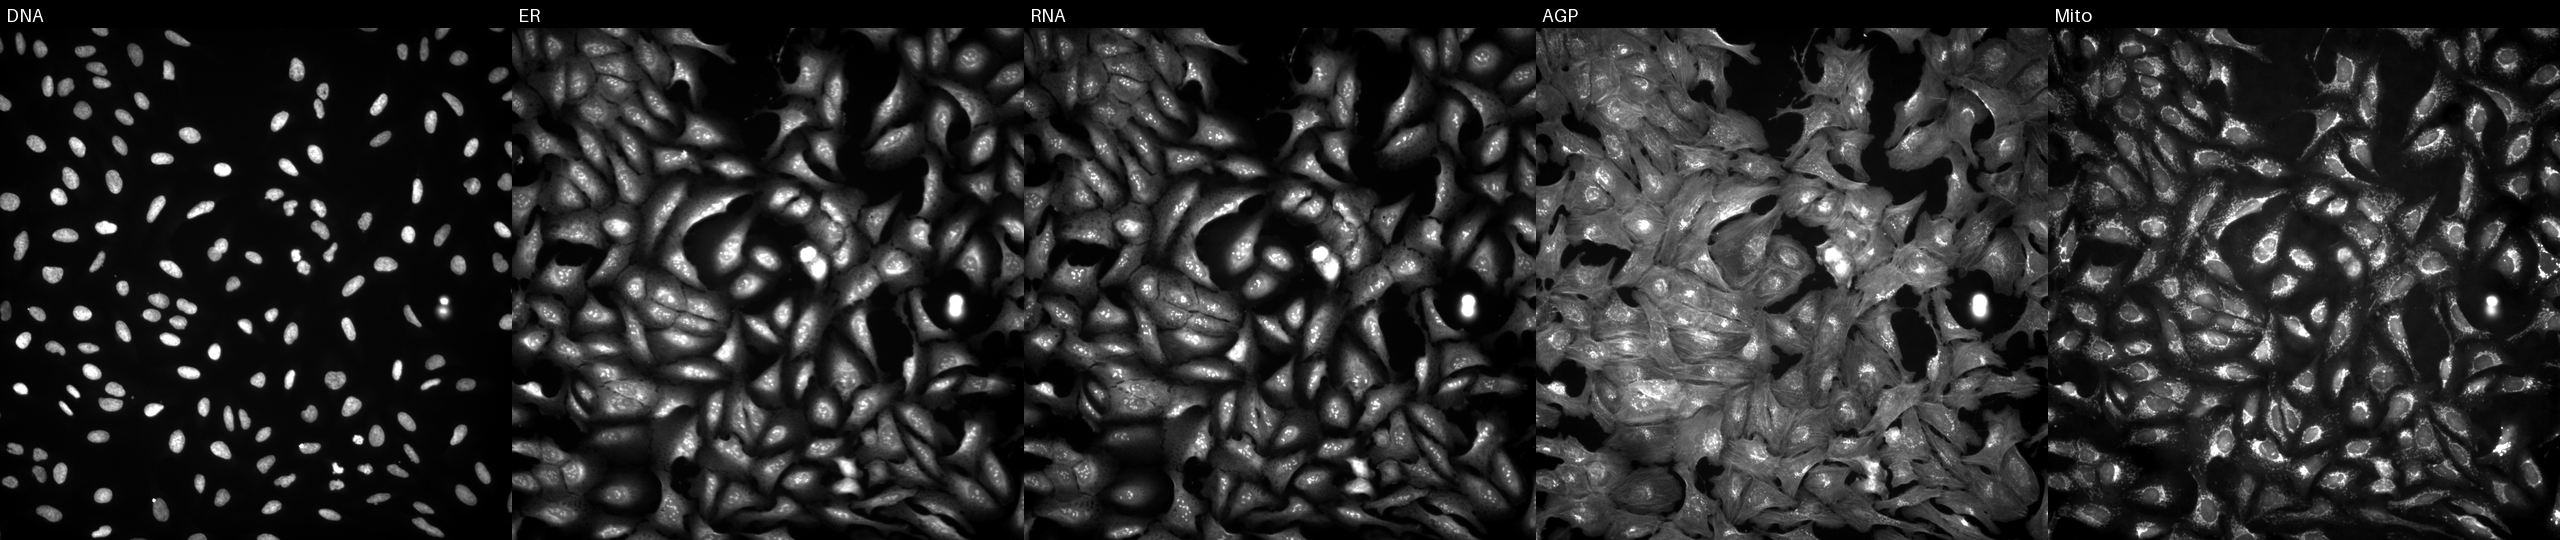
The five panels, left to right, show Hoechst 33342, concanavalin A, SYTO 14, phalloidin and WGA, MitoTracker. U2OS osteosarcoma cells with MZT1 overexpressed (ORF) (JUMP id JCP2022_909461). Cell Painting assay, JUMP-CP dataset.